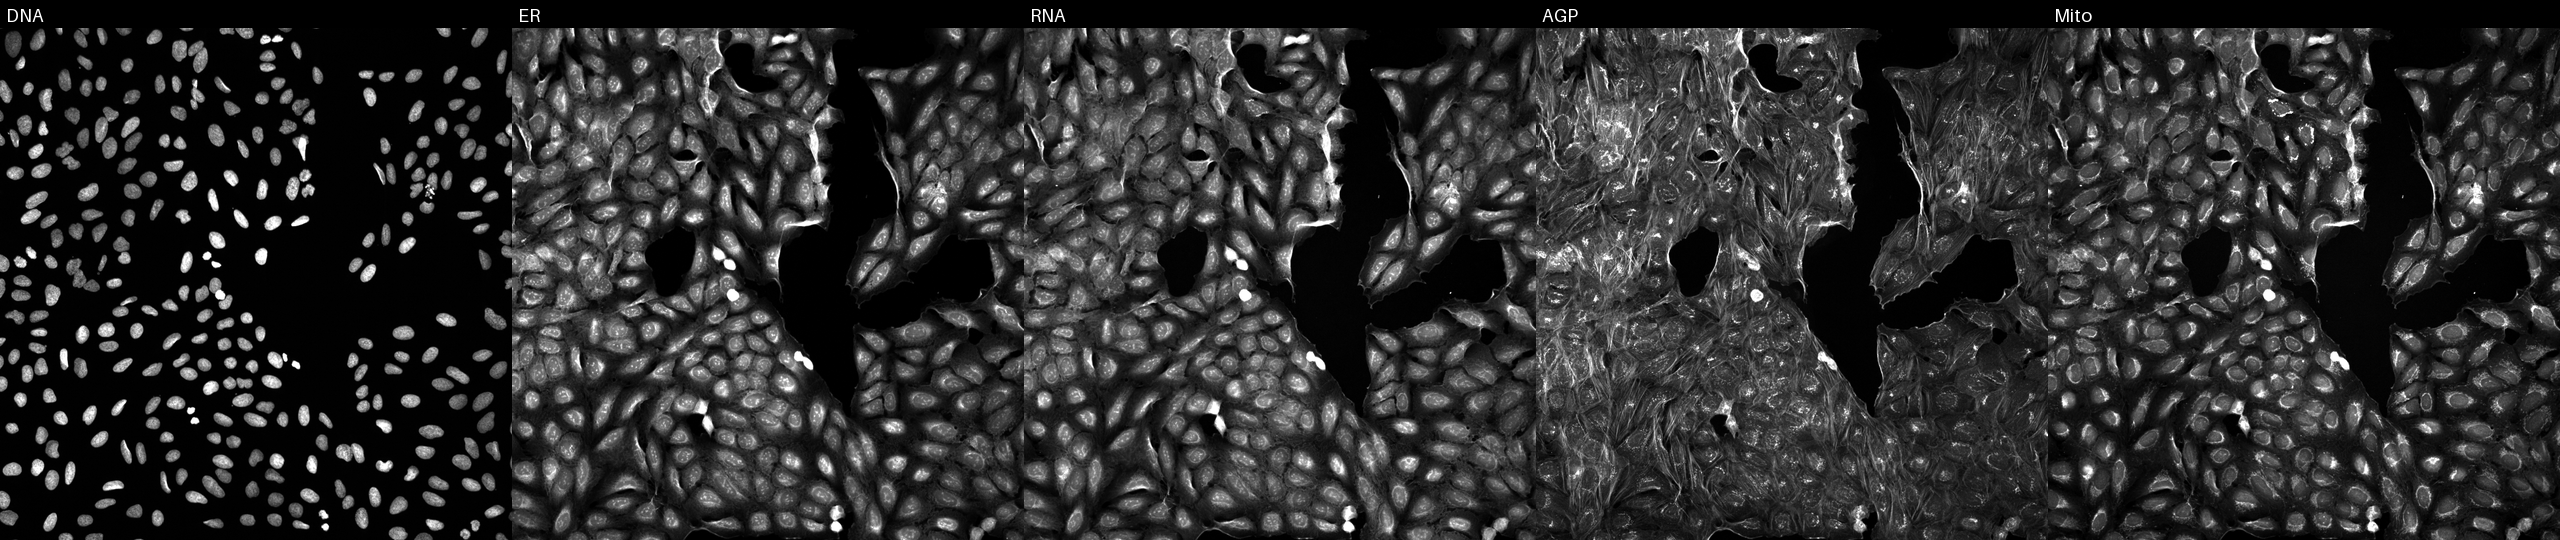
Five-channel Cell Painting image of U2OS cells perturbed with a small-molecule compound (InChIKey PODLXSCRQJKDSQ-UHFFFAOYSA-N). From left to right: DNA (nuclei); ER (endoplasmic reticulum); RNA (nucleoli and cytoplasmic RNA); AGP (actin cytoskeleton, Golgi, and plasma membrane); Mito (mitochondria).